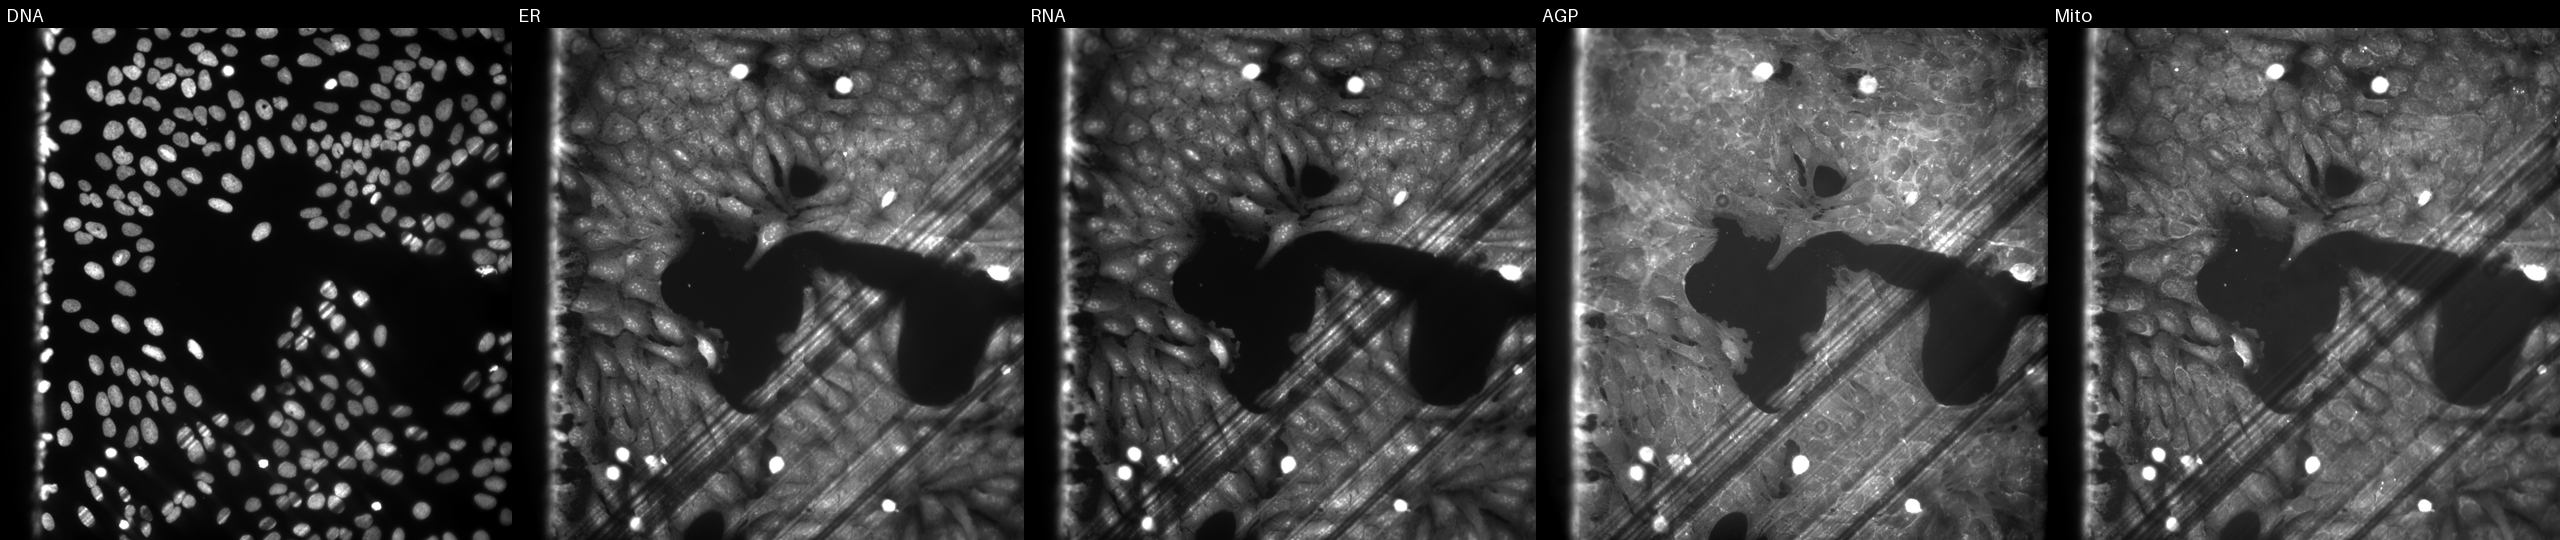
Channels (left→right): DNA (nuclei); ER (endoplasmic reticulum); RNA (nucleoli and cytoplasmic RNA); AGP (actin cytoskeleton, Golgi, and plasma membrane); Mito (mitochondria). U2OS osteosarcoma cells exposed to the positive-control compound dexamethasone (JUMP id JCP2022_025848). Cell Painting assay, JUMP-CP dataset.